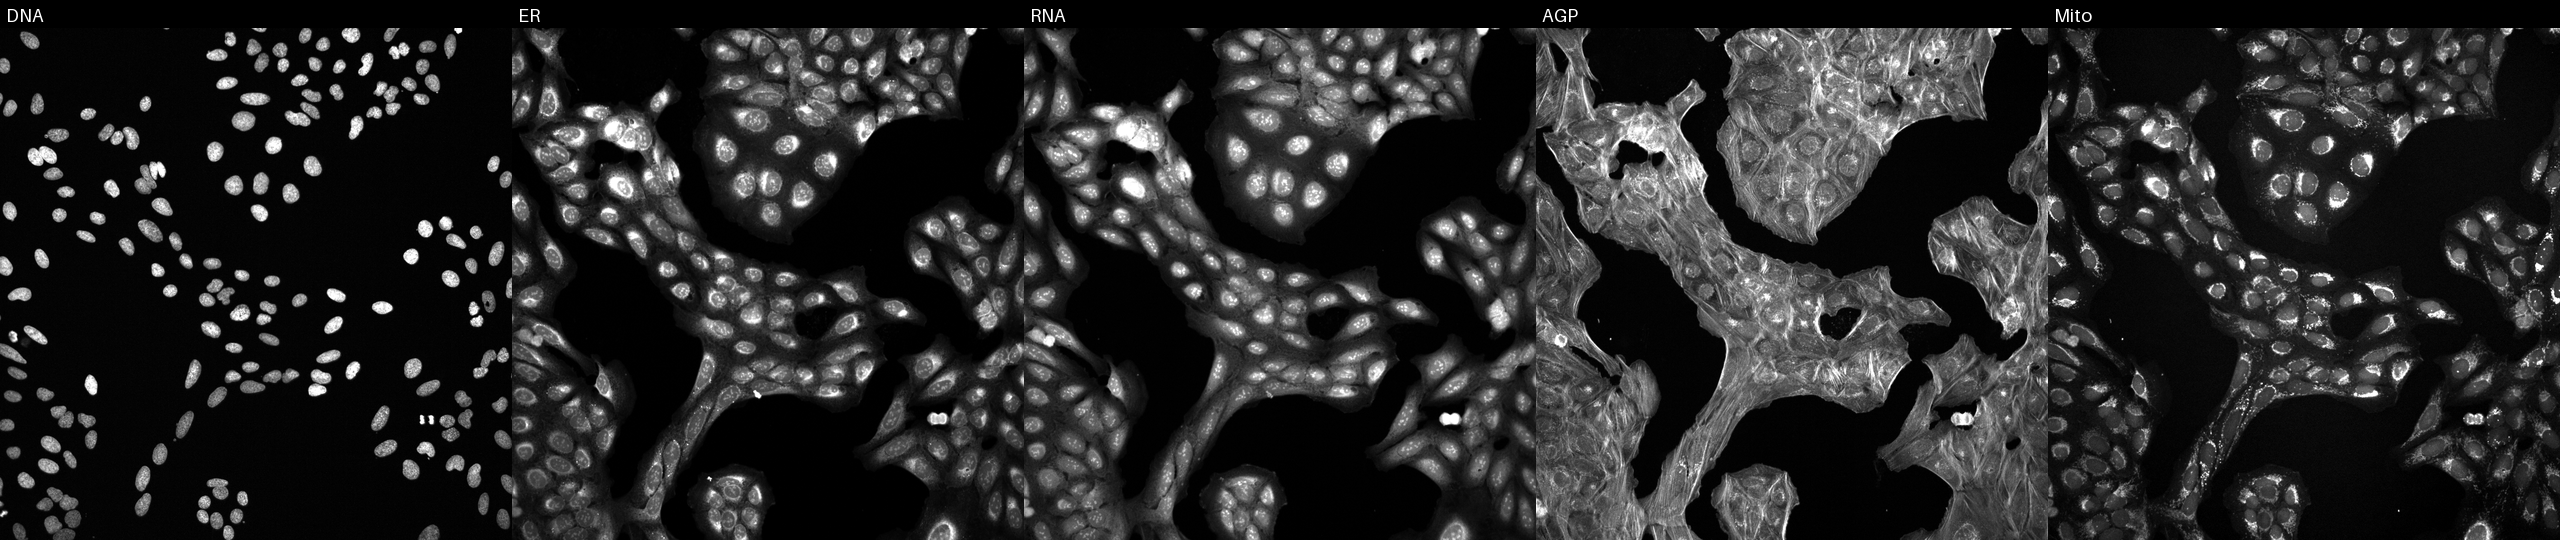
JUMP Cell Painting — COMPOUND plate. U2OS cells exposed to a small-molecule compound (InChIKey NZPPRWNUDWLTBR-UHFFFAOYSA-N) (JUMP id JCP2022_062395). Channels (left→right): Hoechst 33342, concanavalin A, SYTO 14, phalloidin and WGA, MitoTracker.